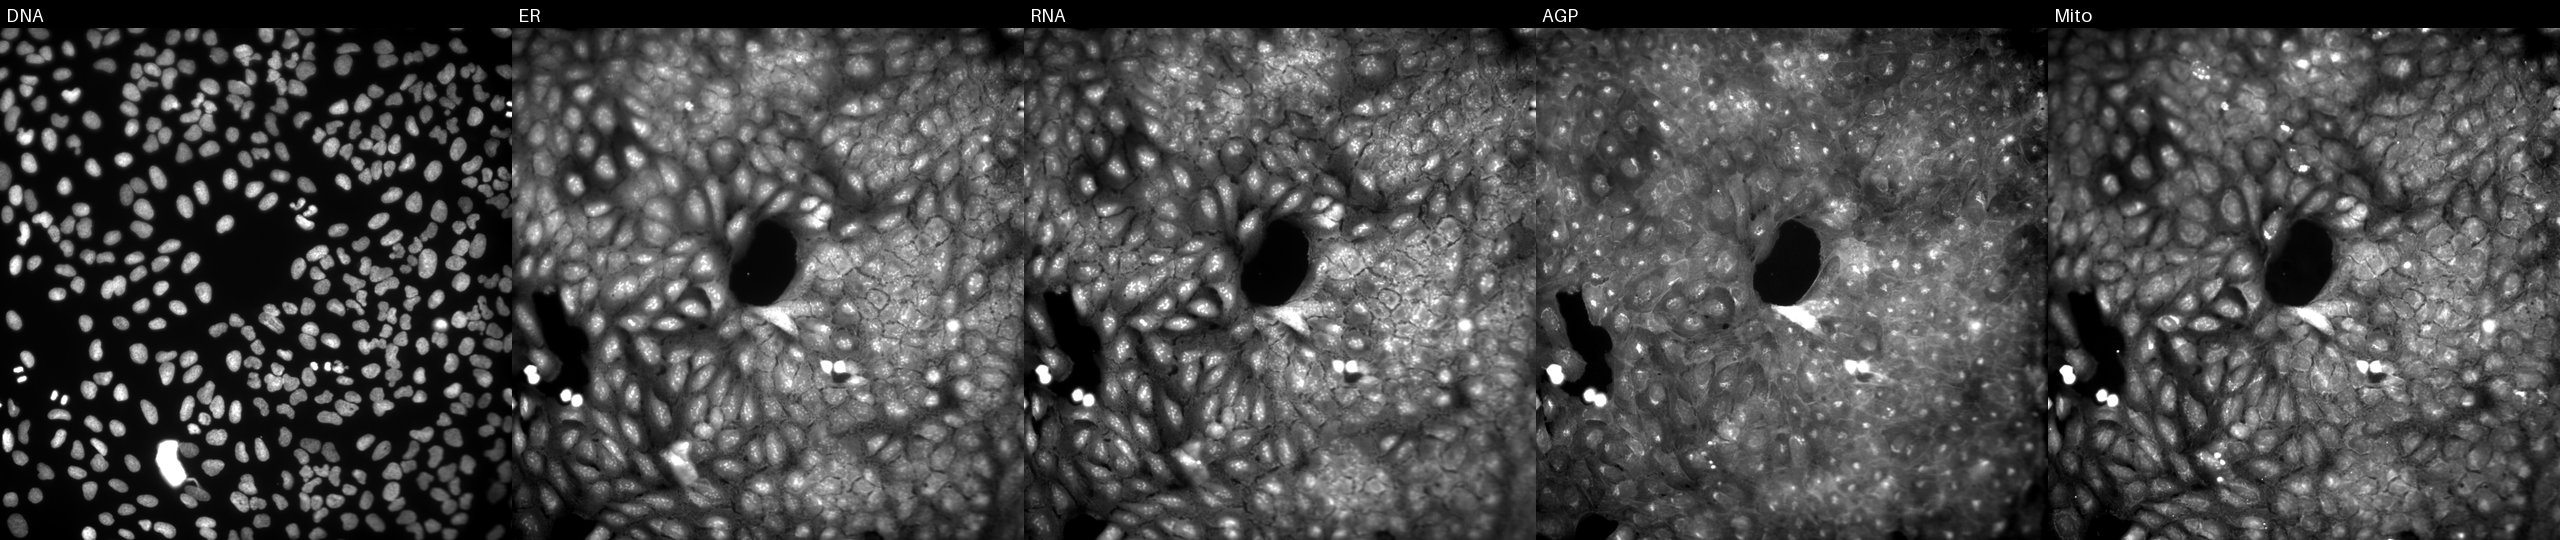
High-content fluorescence microscopy (Cell Painting). Cell line: U2OS. Perturbation: treated with a small-molecule compound (InChIKey NBOXOZXHBJYBDY-UHFFFAOYSA-N). Panels show, left to right, Hoechst 33342, concanavalin A, SYTO 14, phalloidin and WGA, MitoTracker.